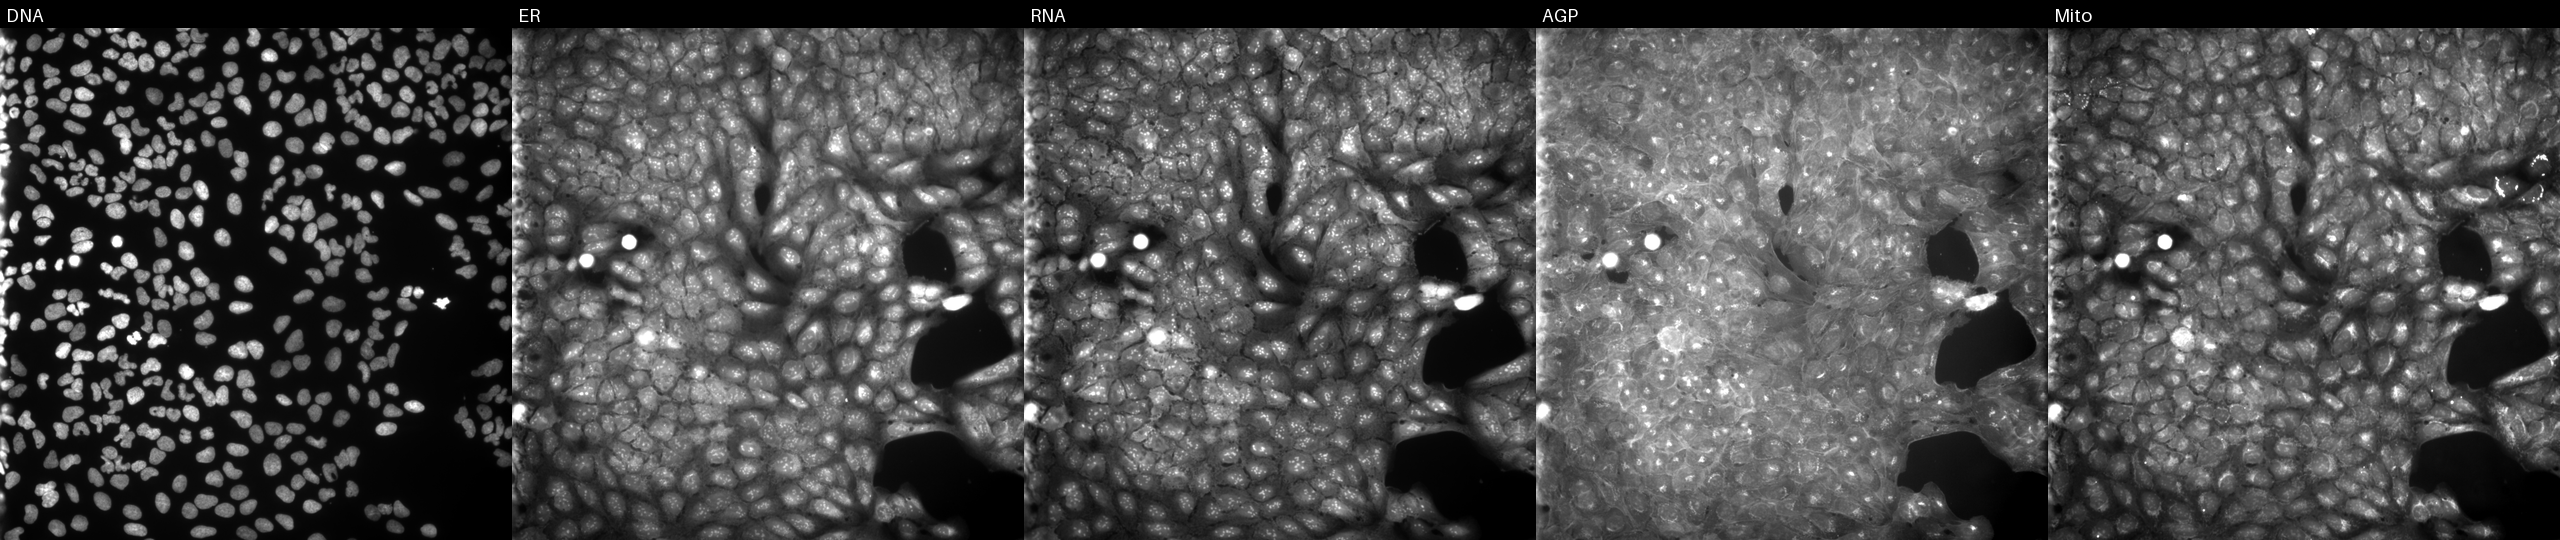
U2OS cells, Cell Painting assay, perturbed with a small-molecule compound (InChIKey HXCOOJOJYVWELJ-UHFFFAOYSA-N) (JUMP id JCP2022_033180). Channels (left→right): Hoechst 33342, concanavalin A, SYTO 14, phalloidin and WGA, MitoTracker. Each panel is percentile-stretched 16-bit fluorescence.